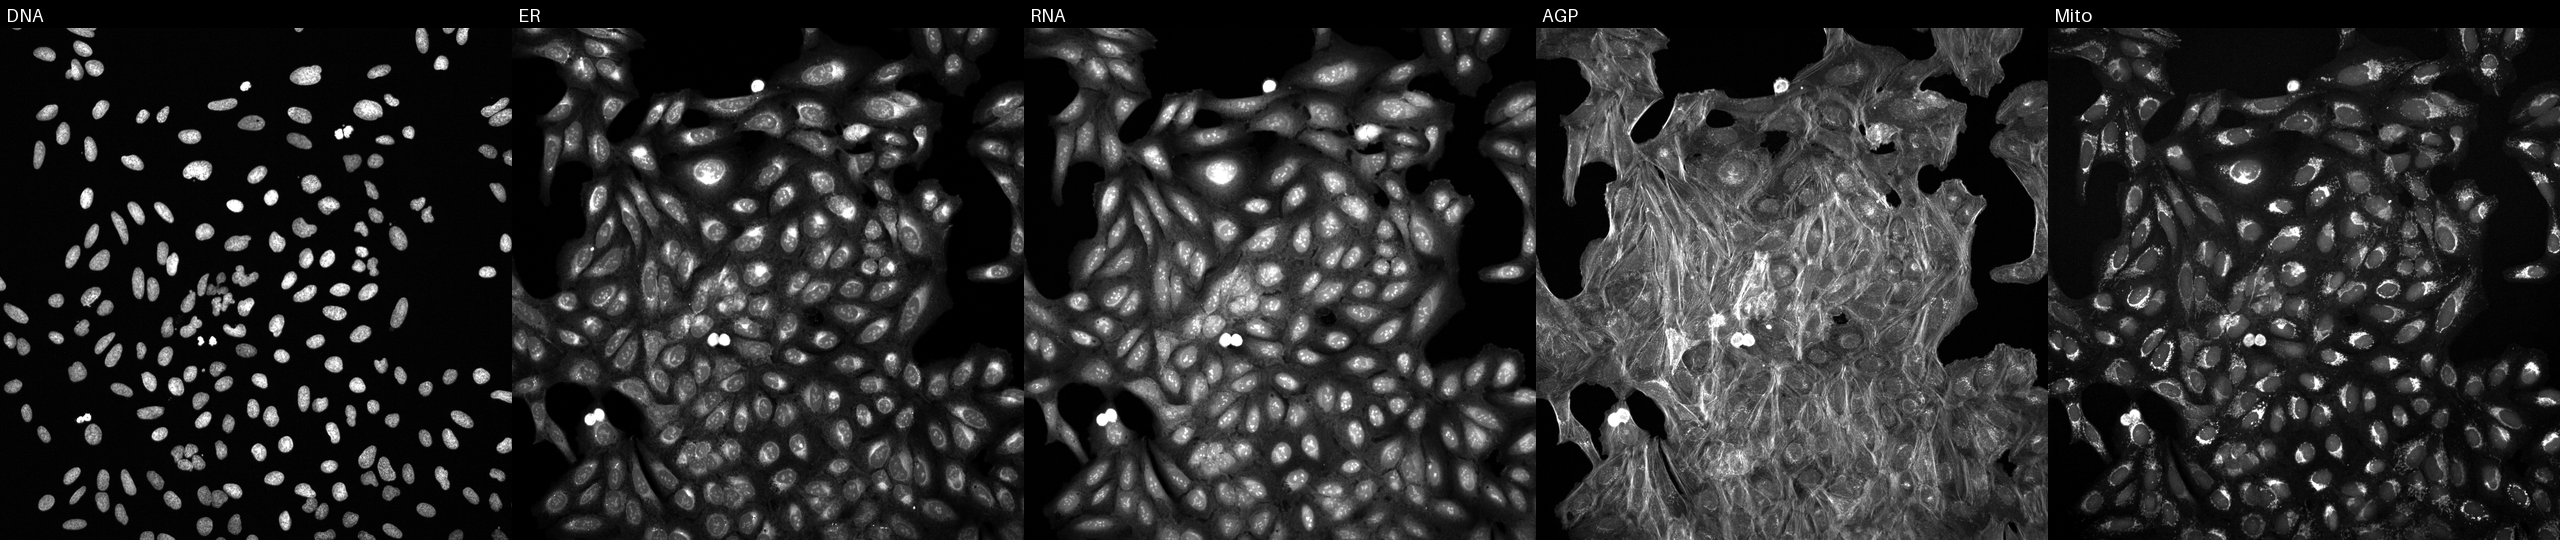
JUMP Cell Painting — COMPOUND plate. U2OS cells treated with a small-molecule compound (InChIKey CYMMMIMYFIMKDS-UHFFFAOYSA-N) [SMILES: Cc1[nH]nc(-c2cccs2)c1NC(=O)c1ccccc1Cl]. From left to right: DNA, ER, RNA, AGP, and Mito.